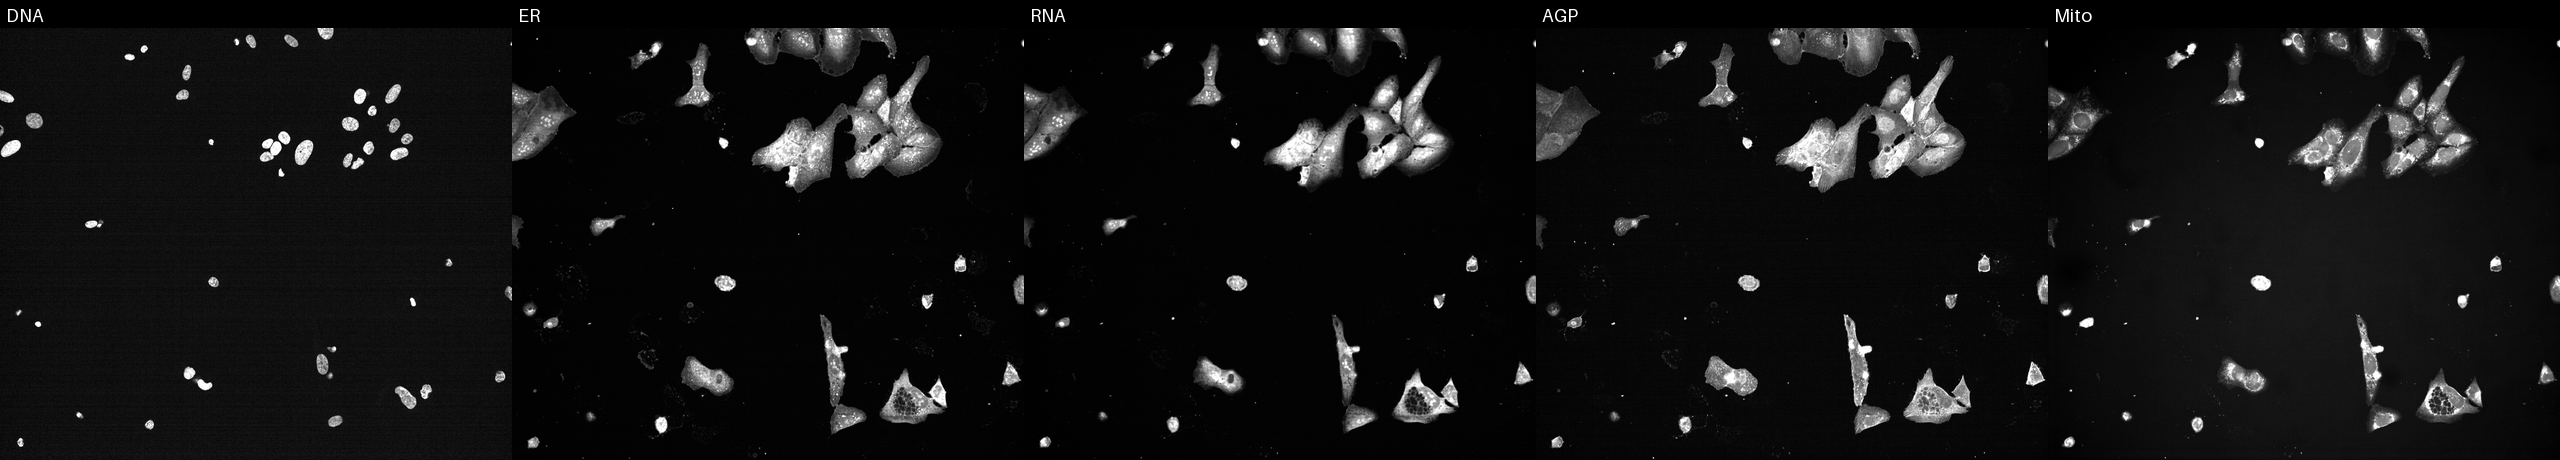
JUMP Cell Painting — TARGET2 plate. U2OS cells exposed to a small-molecule compound (InChIKey VSWDORGPIHIGNW-UHFFFAOYSA-N). From left to right: DNA, ER, RNA, AGP, and Mito.